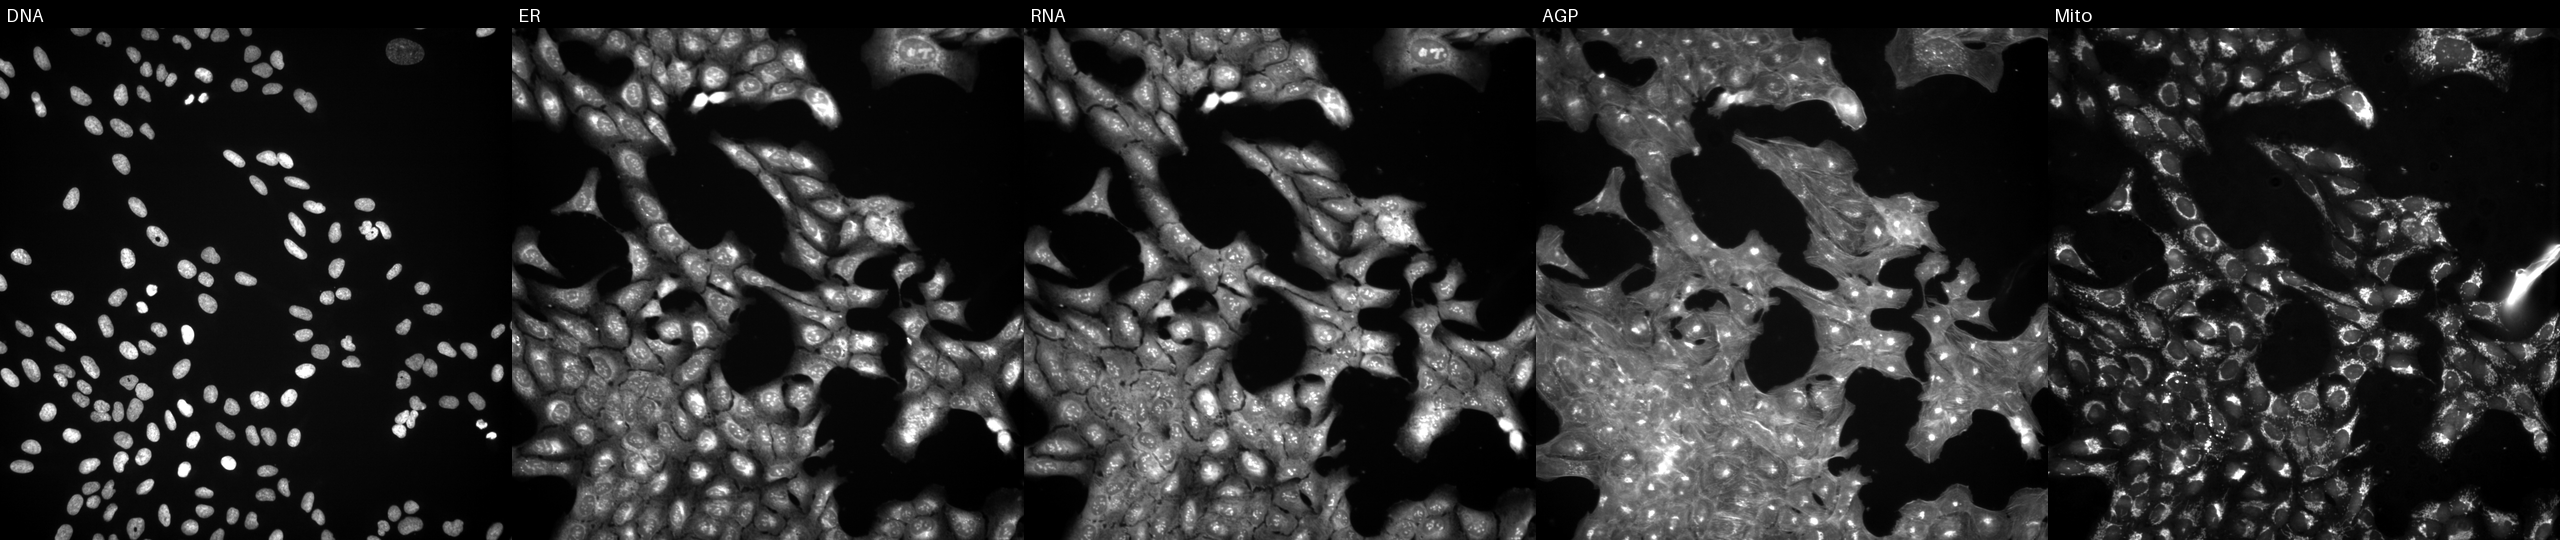
JUMP Cell Painting — TARGET2 plate. U2OS cells perturbed with a small-molecule compound (InChIKey QVZCXCJXTMIDME-UHFFFAOYSA-N) (JUMP id JCP2022_076233). Channels (left→right): Hoechst 33342, concanavalin A, SYTO 14, phalloidin and WGA, MitoTracker.